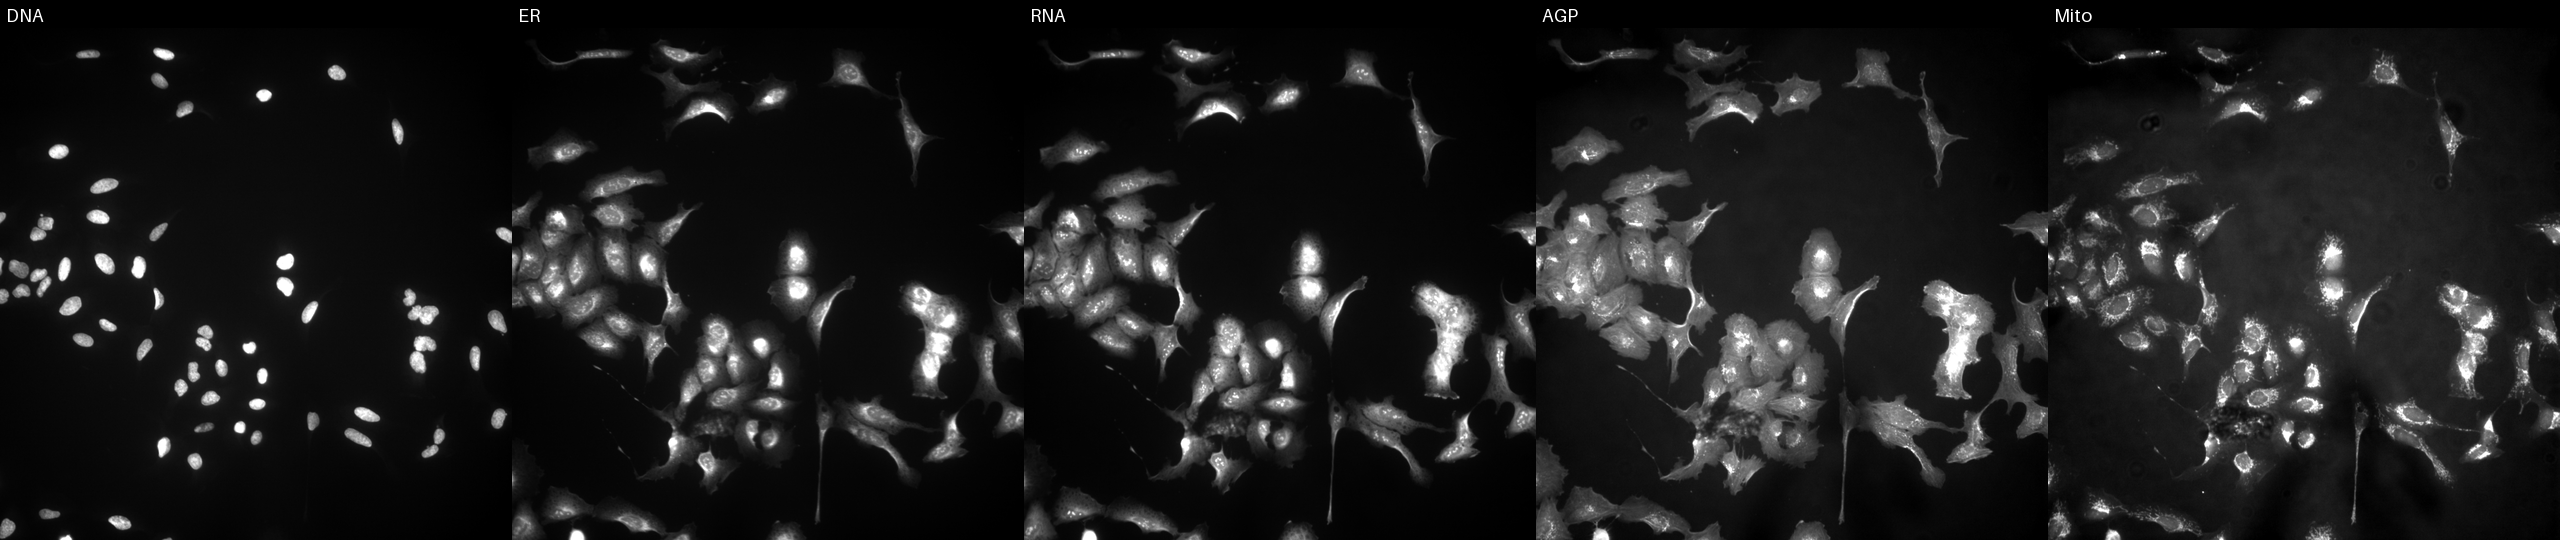
High-content fluorescence microscopy (Cell Painting). Cell line: U2OS. Perturbation: overexpressing DENND1A via ORF transduction. Channels (left→right): Hoechst 33342, concanavalin A, SYTO 14, phalloidin and WGA, MitoTracker. Source 4, plate BR00123506, well N12.